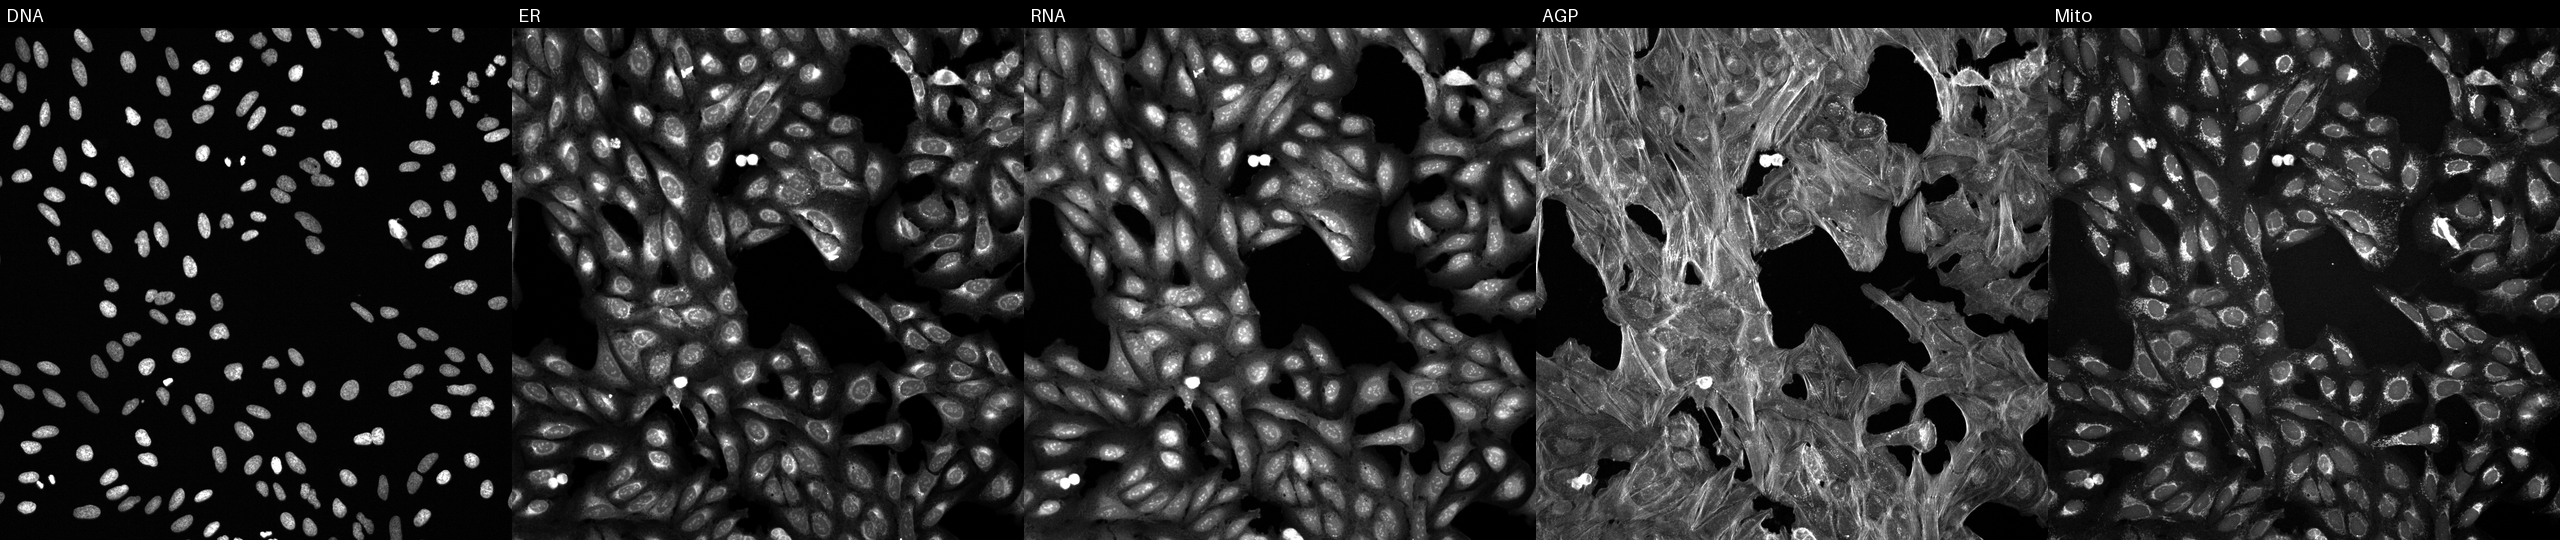
JUMP Cell Painting — TARGET2 plate. U2OS cells exposed to a small-molecule compound. From left to right: Hoechst 33342, concanavalin A, SYTO 14, phalloidin and WGA, MitoTracker.